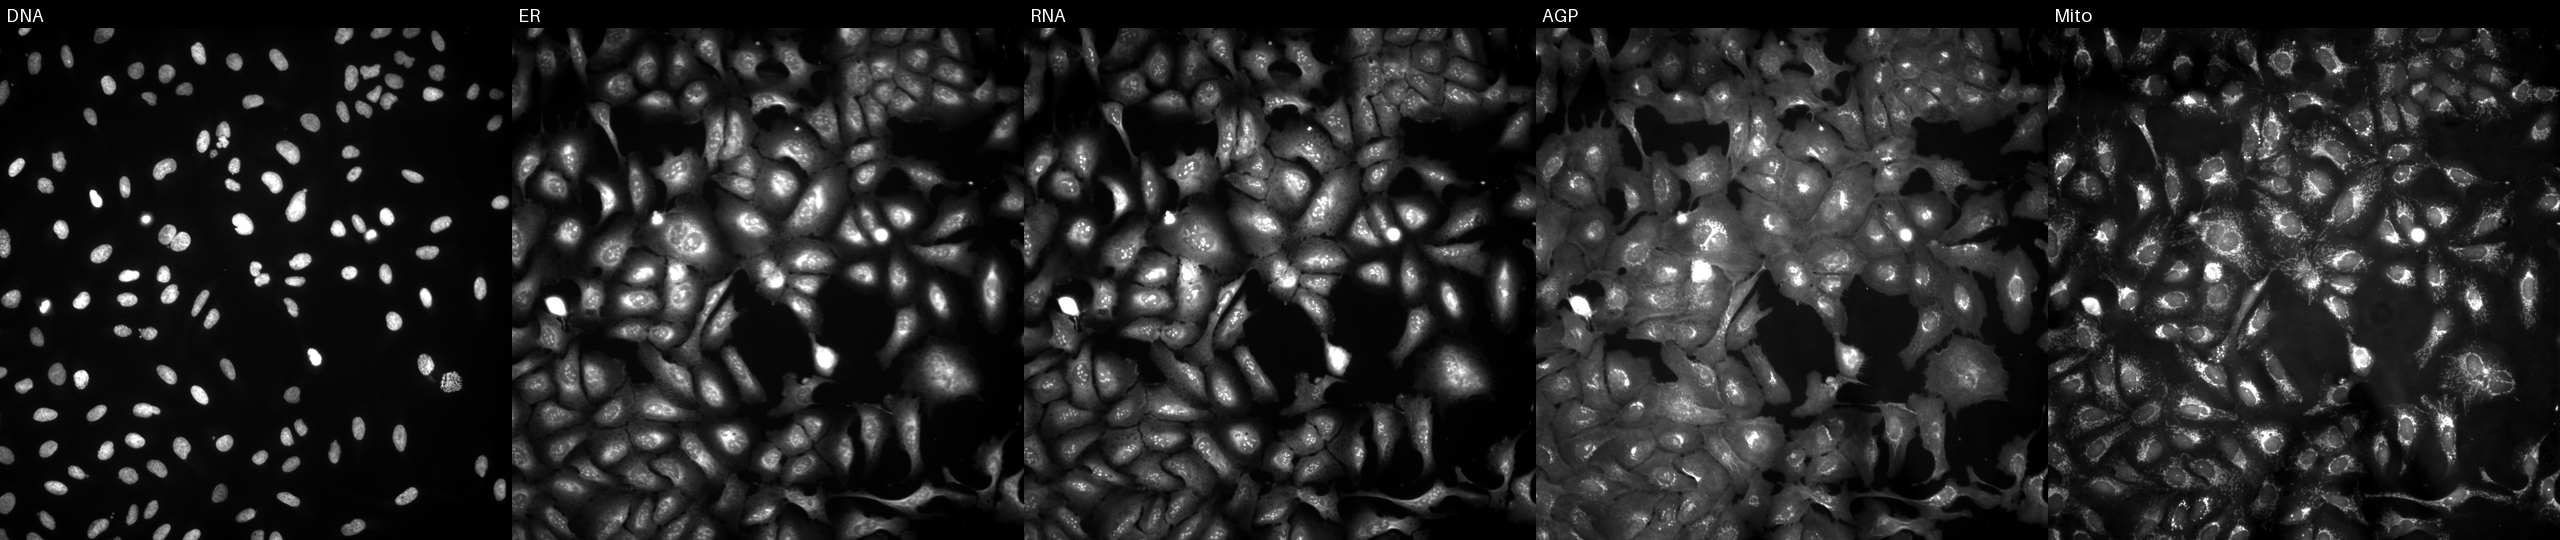
JUMP Cell Painting — ORF plate. U2OS cells overexpressing LCP1 via ORF transduction. From left to right: Hoechst 33342, concanavalin A, SYTO 14, phalloidin and WGA, MitoTracker.